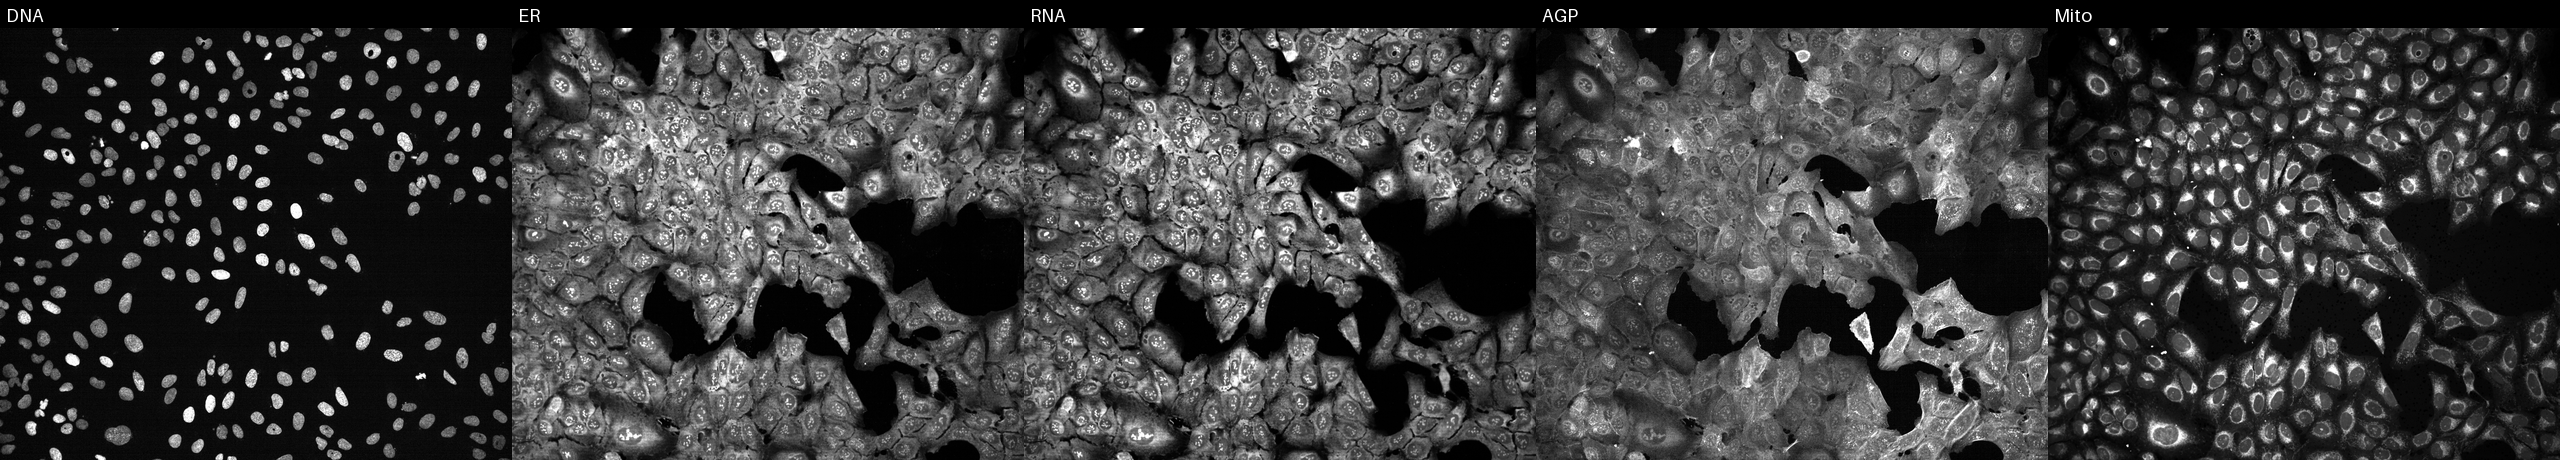
U2OS cells, Cell Painting assay, following CRISPR knockout of FOXS1 (JUMP id JCP2022_802490). The five panels, left to right, show DNA (nuclei); ER (endoplasmic reticulum); RNA (nucleoli and cytoplasmic RNA); AGP (actin cytoskeleton, Golgi, and plasma membrane); Mito (mitochondria). Each panel is percentile-stretched 16-bit fluorescence. Source 13, plate CP-CC9-R2-01, well J18.